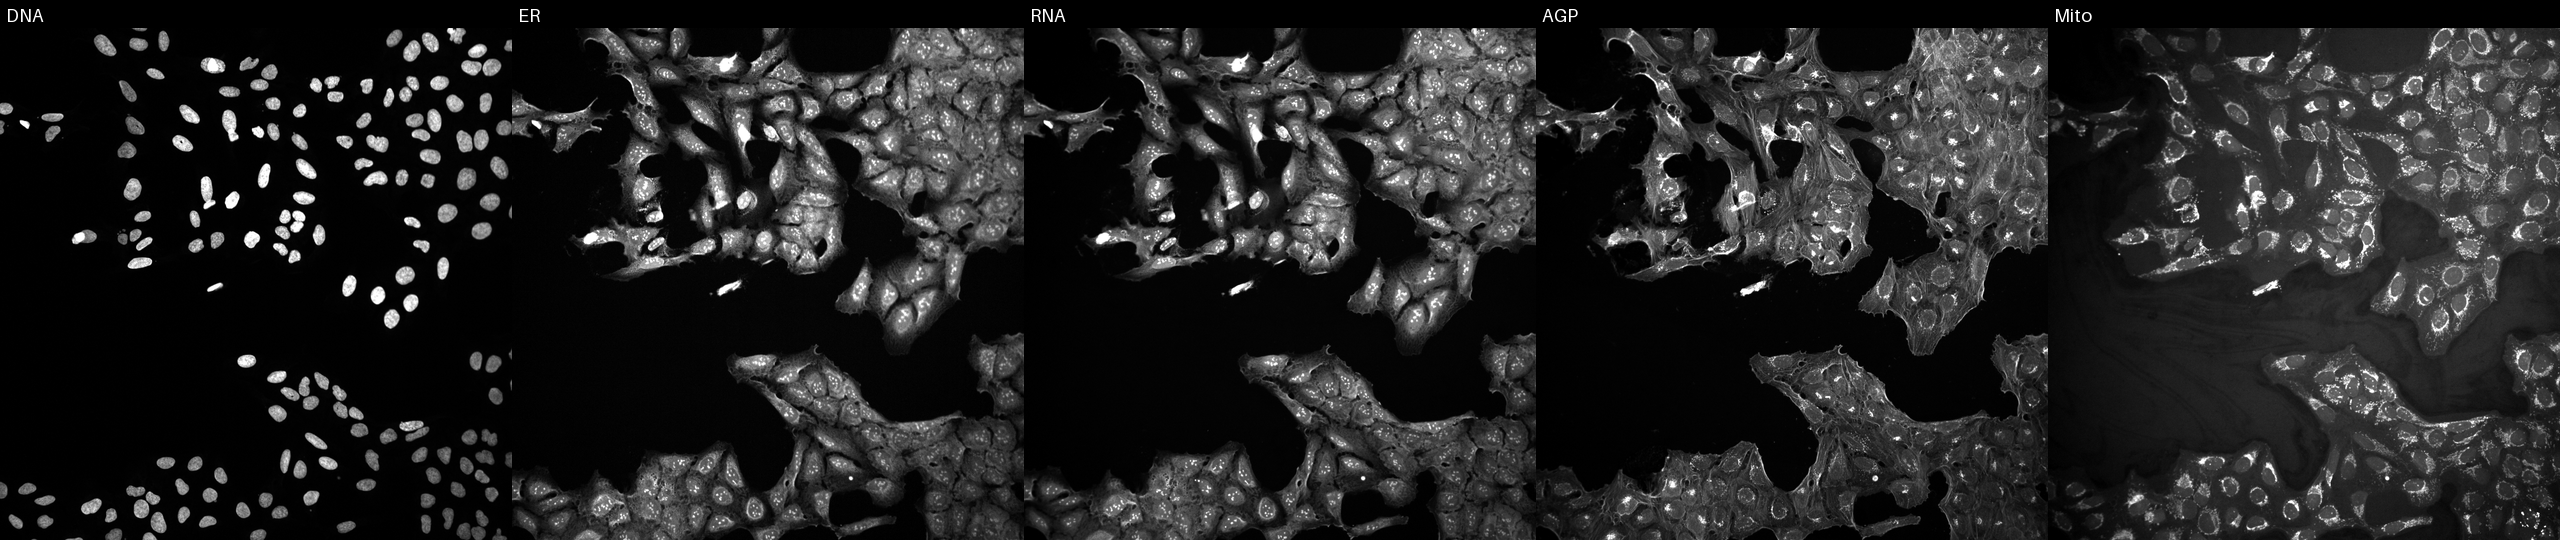
Five-channel Cell Painting image of U2OS cells in an empty control well (no perturbation) (JUMP id JCP2022_999999). The five panels, left to right, show DNA, ER, RNA, AGP, and Mito.